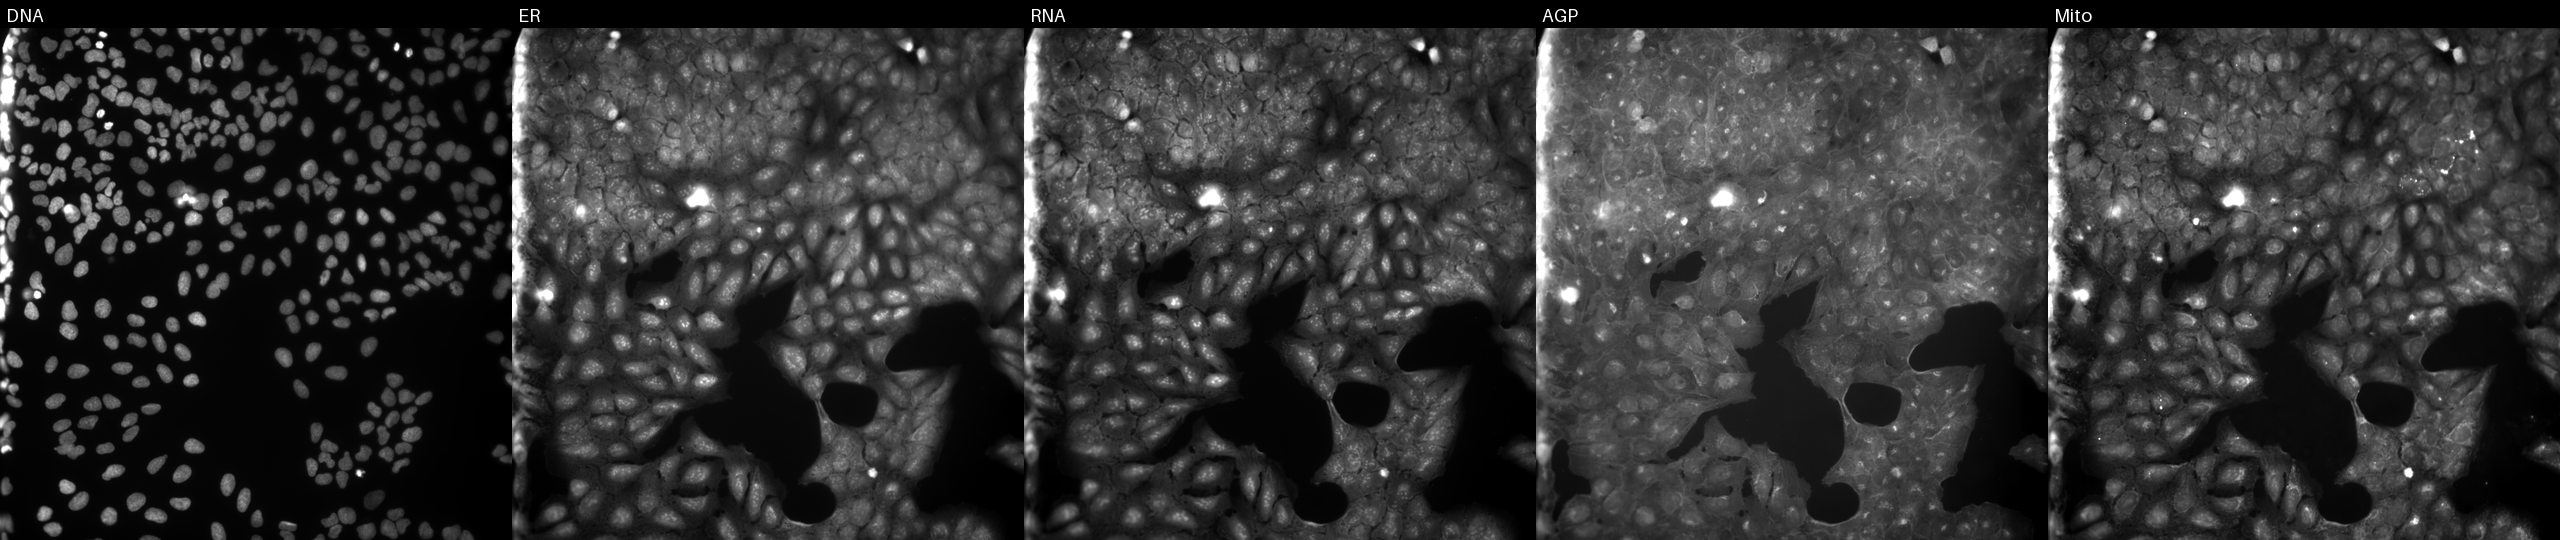
U2OS cells, Cell Painting assay, treated with a small-molecule compound [SMILES: CC(=O)N1N=C(c2ccc(Br)cc2)CC1c1ccc(Br)cc1]. Channels (left→right): DNA, ER, RNA, AGP, and Mito. Each panel is percentile-stretched 16-bit fluorescence. Source 9, plate GR00003381, well O04.